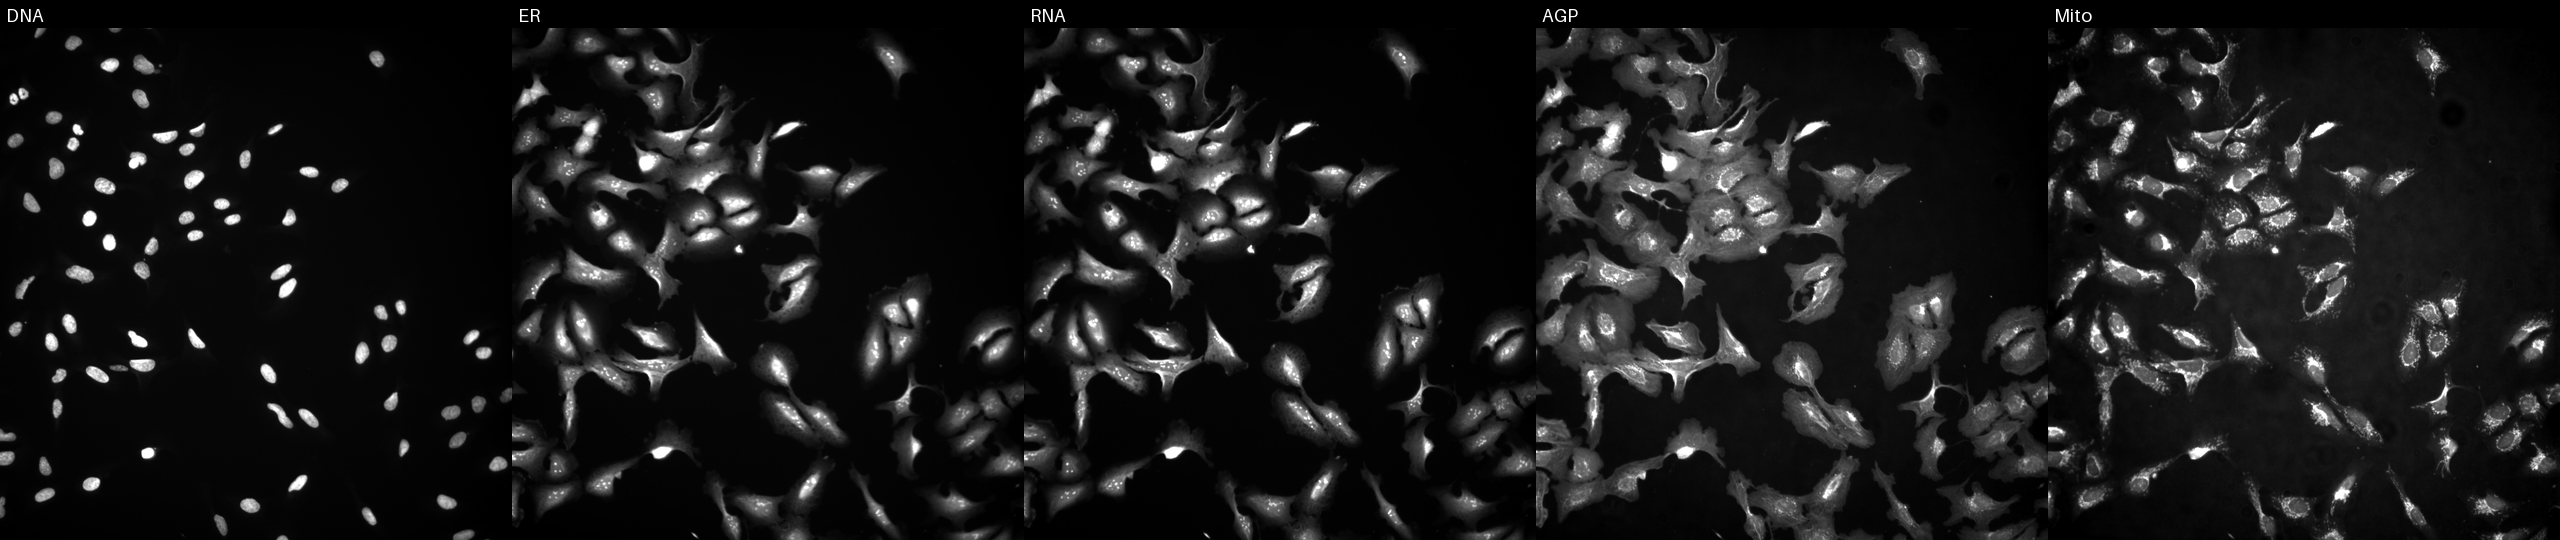
U2OS cells, Cell Painting assay, with STAG2 overexpressed (ORF) (JUMP id JCP2022_902355). Panels show, left to right, Hoechst 33342, concanavalin A, SYTO 14, phalloidin and WGA, MitoTracker. Each panel is percentile-stretched 16-bit fluorescence. Source 4, plate BR00117035, well G01.